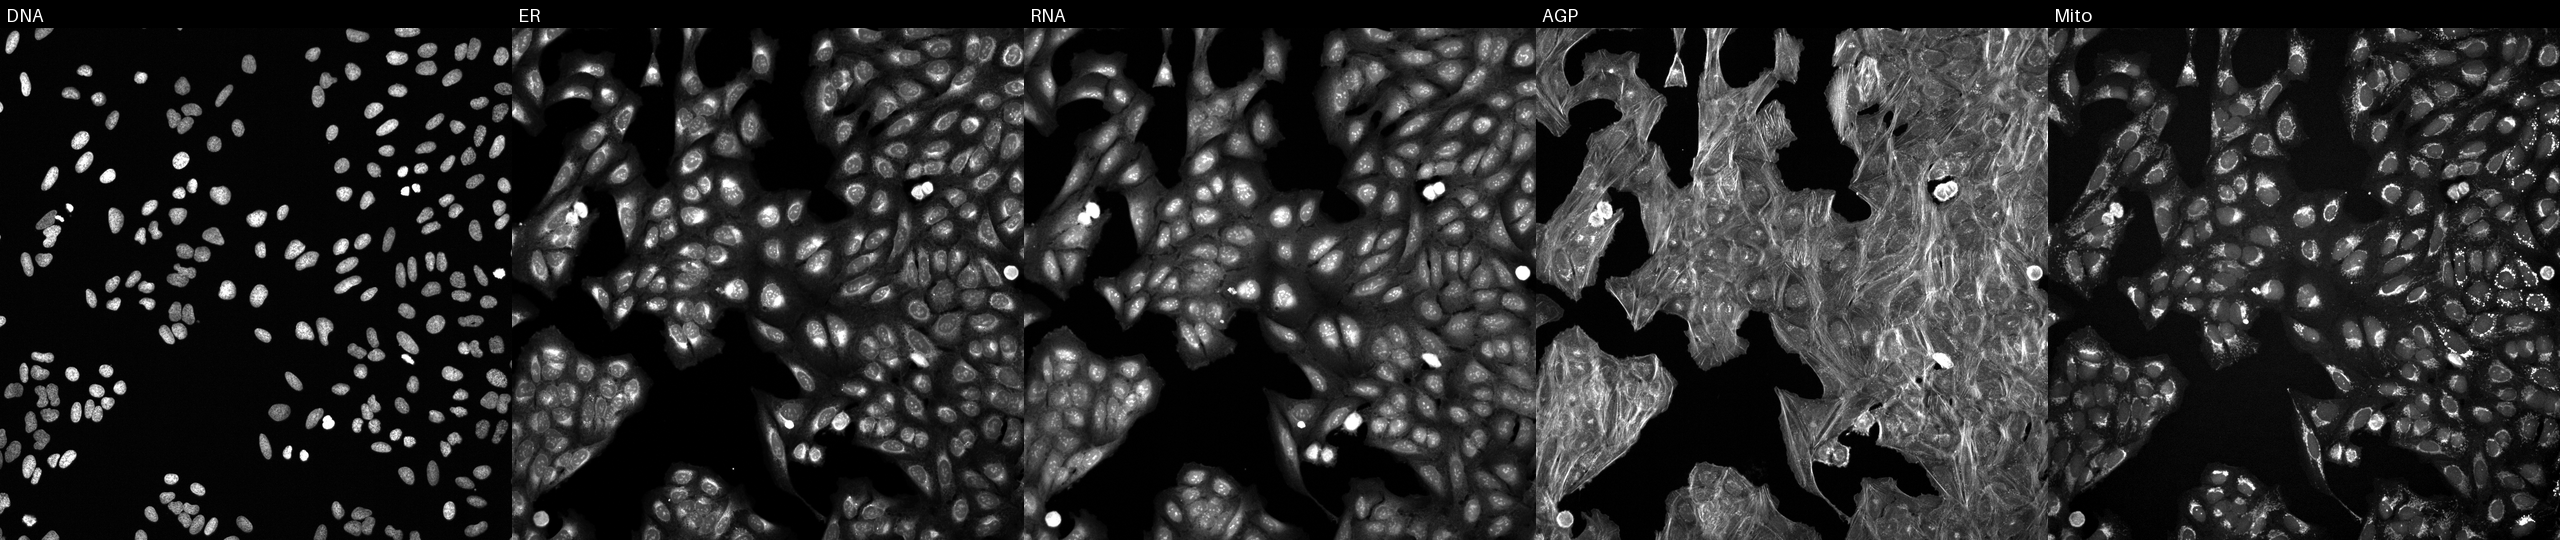
This image strip shows the five Cell Painting channels for a single field of U2OS cells exposed to a small-molecule compound (InChIKey GLISGQDAQSDMEB-UHFFFAOYSA-N). Panels show, left to right, DNA (nuclei); ER (endoplasmic reticulum); RNA (nucleoli and cytoplasmic RNA); AGP (actin cytoskeleton, Golgi, and plasma membrane); Mito (mitochondria).